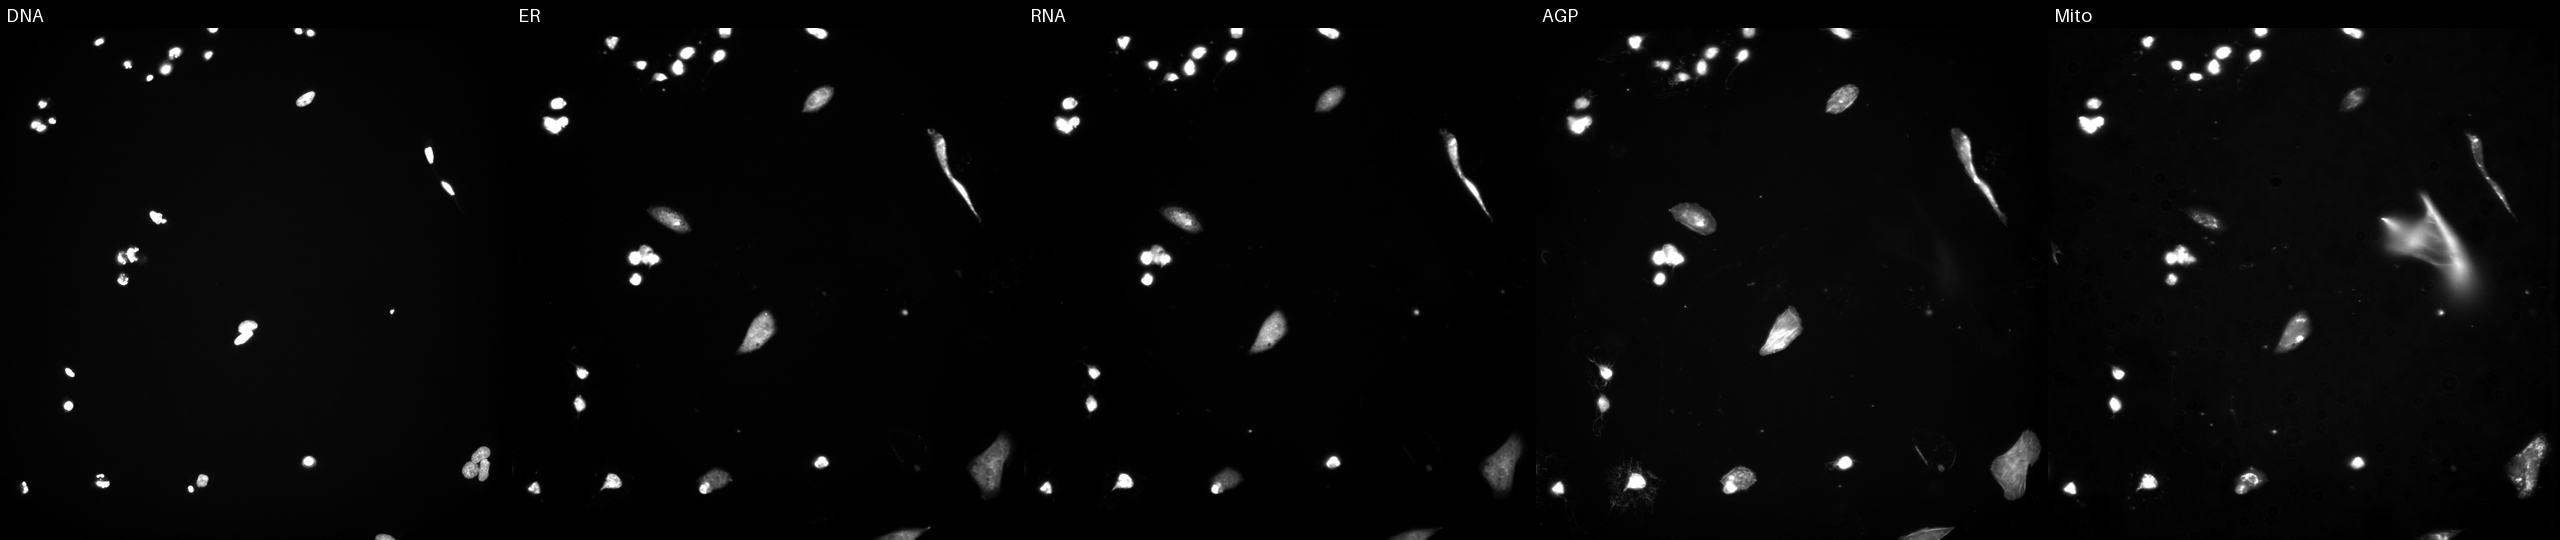
The five panels, left to right, show DNA (nuclei); ER (endoplasmic reticulum); RNA (nucleoli and cytoplasmic RNA); AGP (actin cytoskeleton, Golgi, and plasma membrane); Mito (mitochondria). U2OS osteosarcoma cells perturbed with a small-molecule compound (InChIKey RVAQIUULWULRNW-UHFFFAOYSA-N). Cell Painting assay, JUMP-CP dataset. Source 3, plate JCPQC052, well L22.